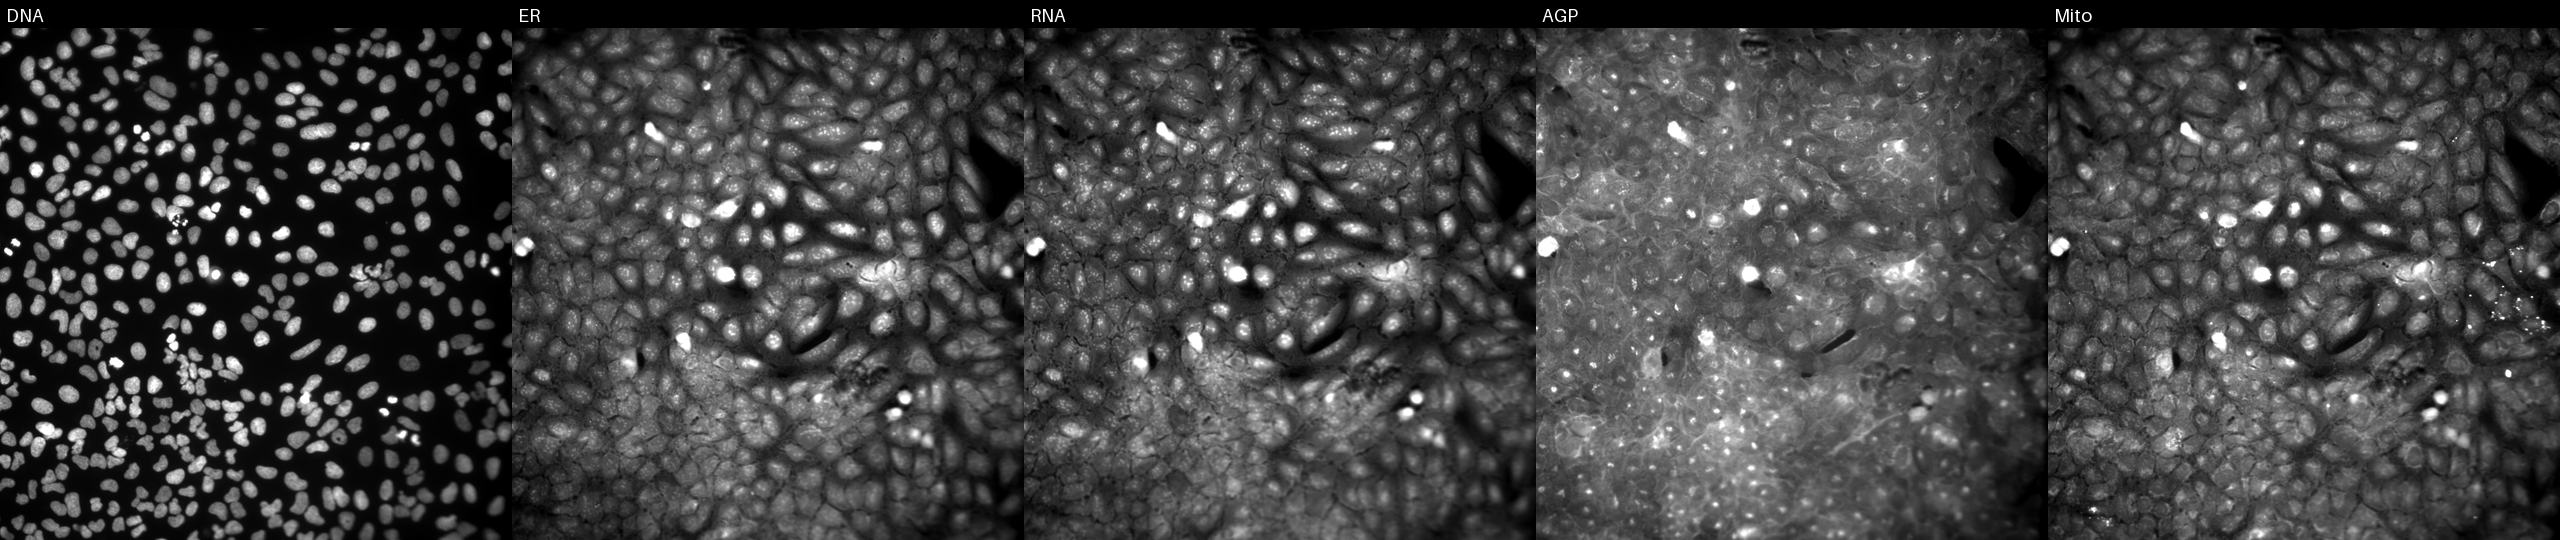
JUMP Cell Painting — COMPOUND plate. U2OS cells perturbed with a small-molecule compound (InChIKey OZLCKGAZMOYCRV-UHFFFAOYSA-N) (JUMP id JCP2022_067123). The five panels, left to right, show DNA, ER, RNA, AGP, and Mito. Source 9, plate GR00003381, well AC40.